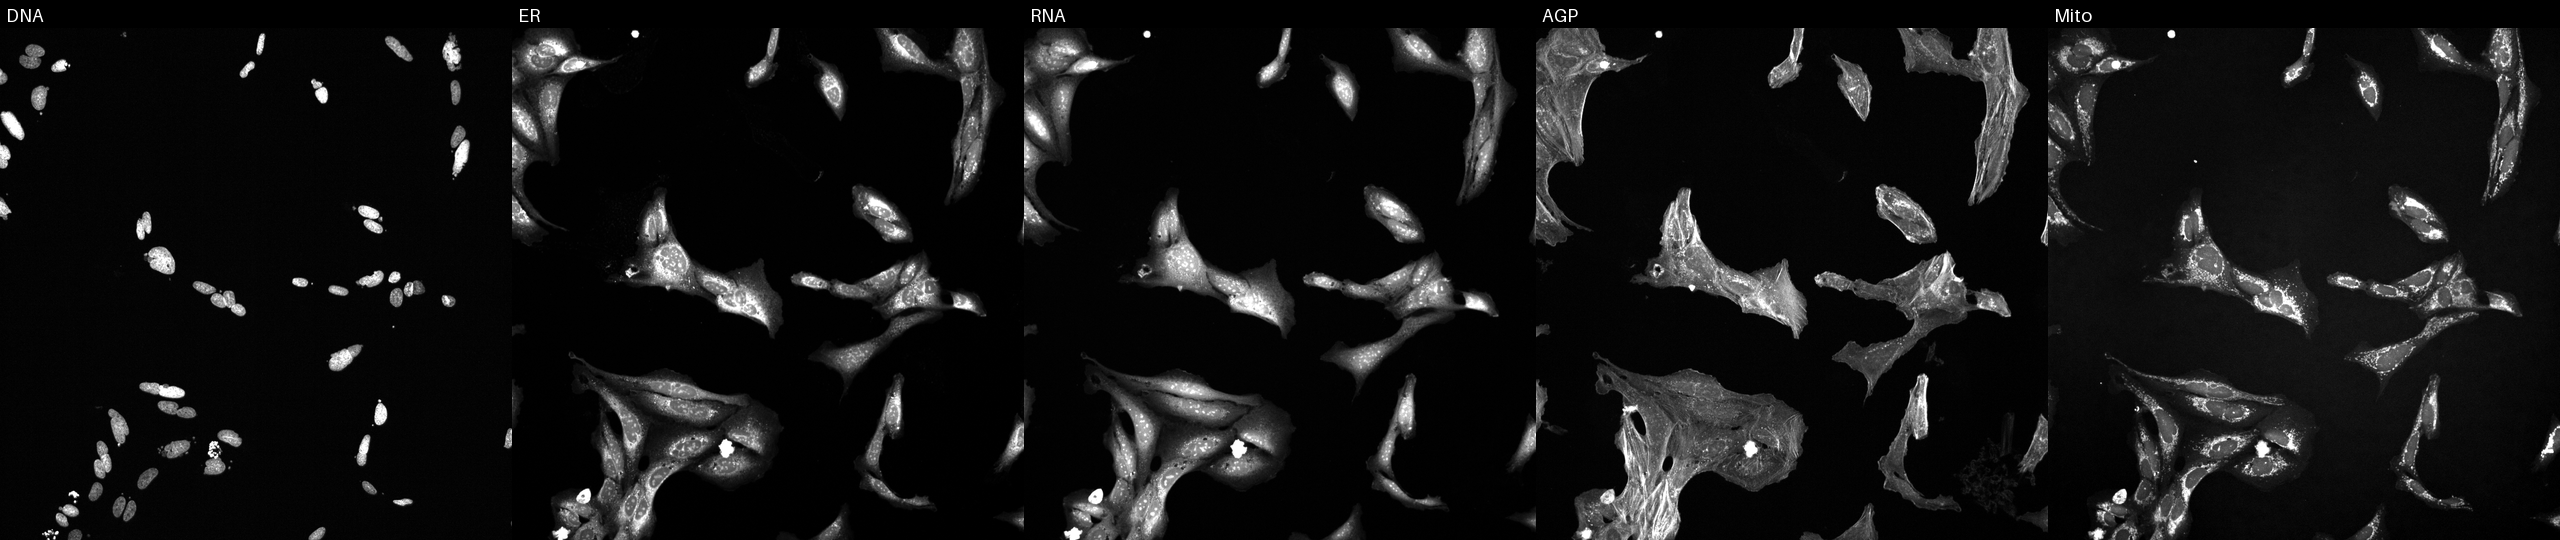
Five-channel Cell Painting image of U2OS cells perturbed with a small-molecule compound. Panels show, left to right, Hoechst 33342, concanavalin A, SYTO 14, phalloidin and WGA, MitoTracker. Source 6, plate 110000293093, well M22.